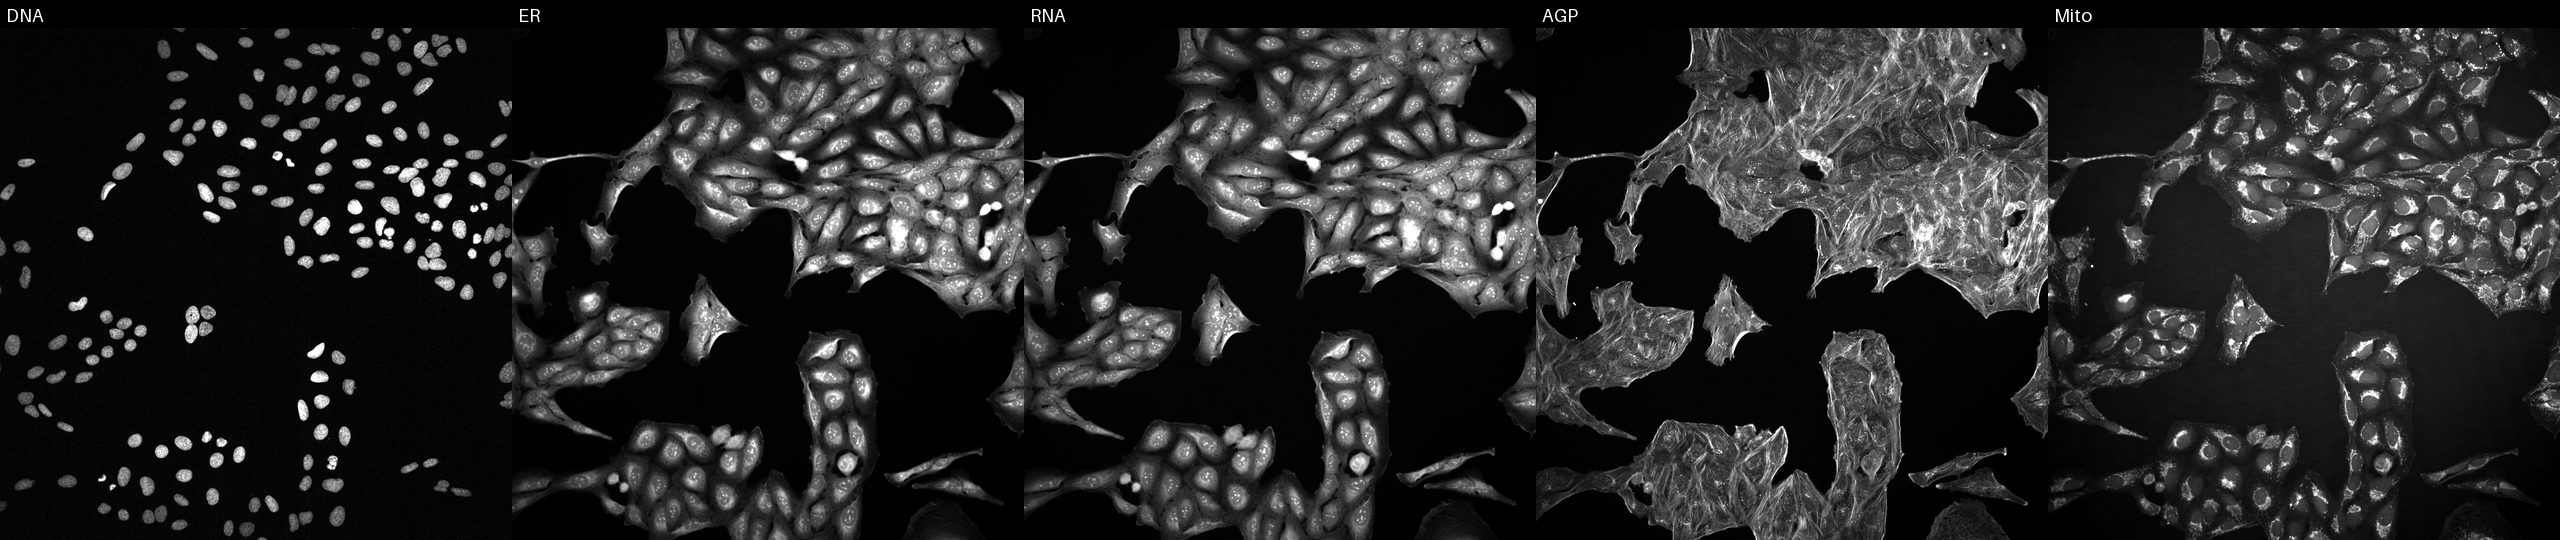
High-content fluorescence microscopy (Cell Painting). Cell line: U2OS. Perturbation: exposed to DMSO alone as a negative control. Panels show, left to right, DNA (nuclei); ER (endoplasmic reticulum); RNA (nucleoli and cytoplasmic RNA); AGP (actin cytoskeleton, Golgi, and plasma membrane); Mito (mitochondria). Source 2, plate 1053600674, well K24.